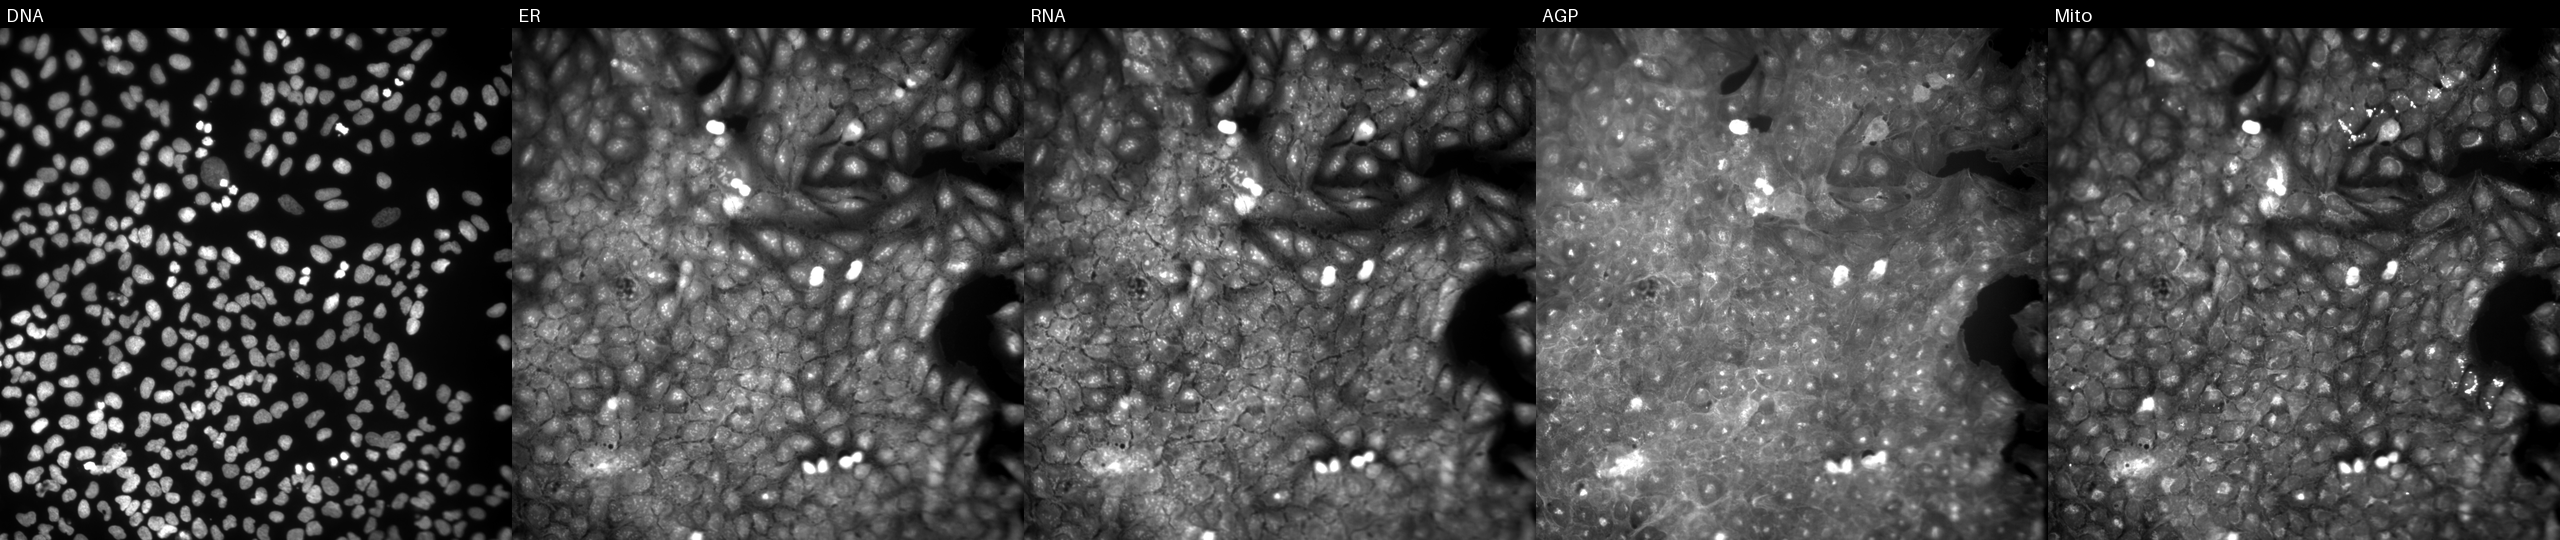
JUMP Cell Painting — COMPOUND plate. U2OS cells exposed to DMSO alone as a negative control. The five panels, left to right, show Hoechst 33342, concanavalin A, SYTO 14, phalloidin and WGA, MitoTracker. Source 9, plate GR00003381, well AC47.